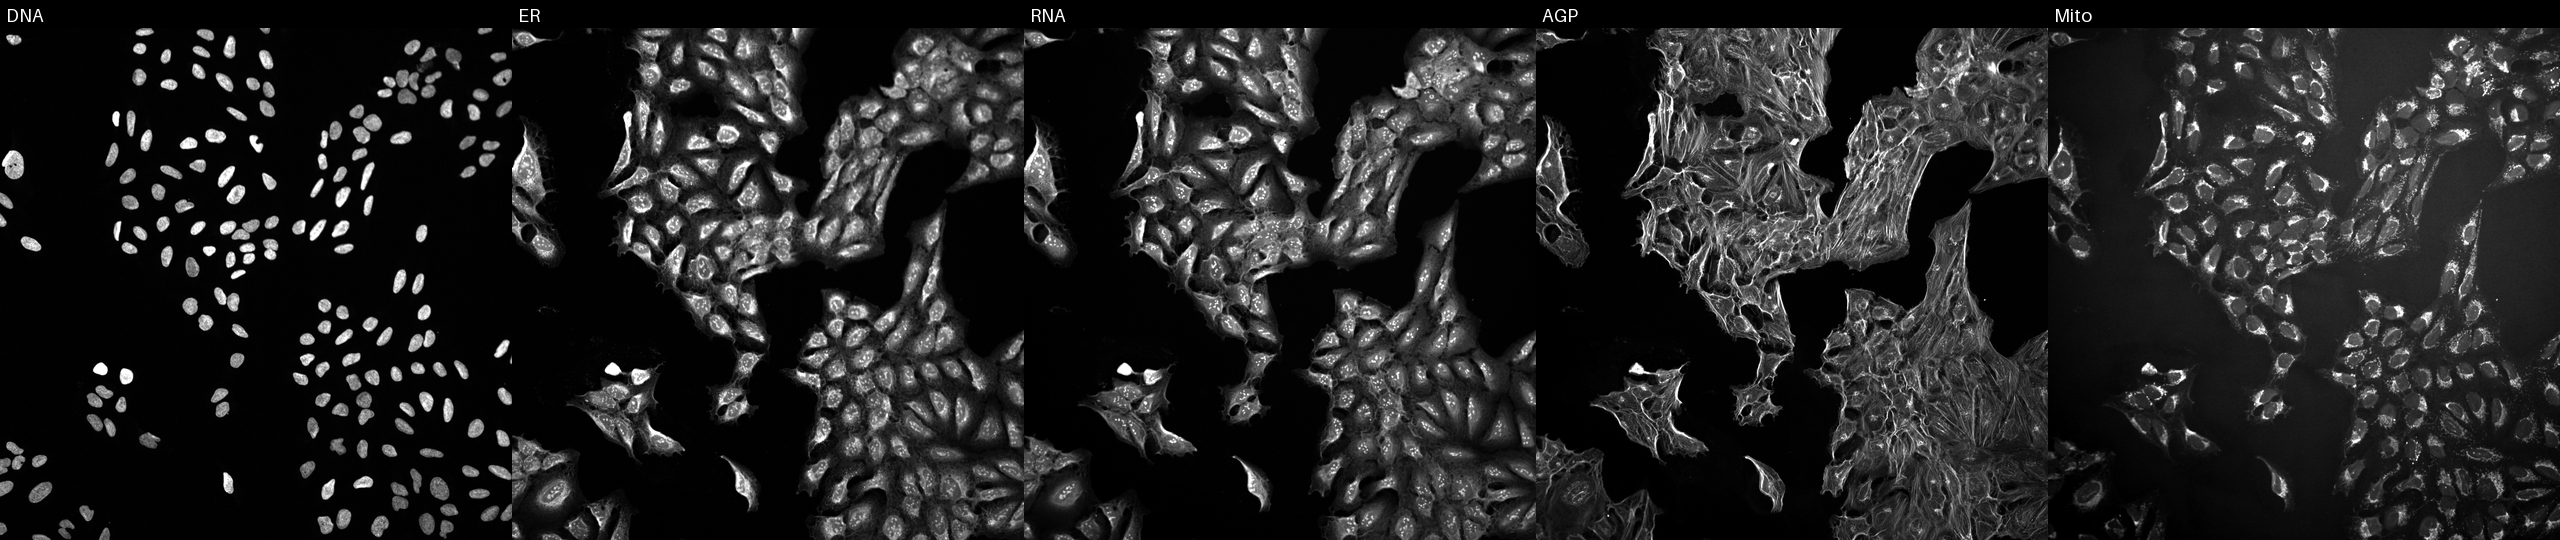
From left to right: Hoechst 33342, concanavalin A, SYTO 14, phalloidin and WGA, MitoTracker. U2OS osteosarcoma cells exposed to a small-molecule compound [SMILES: CCN1C(C)(C)CC(Oc2ccc(C(=O)Nc3ccc(NC(=O)N=c4cc(C(C)(C)C)o[nH]4)cc3)nc2)CC1(C)C]. Cell Painting assay, JUMP-CP dataset.